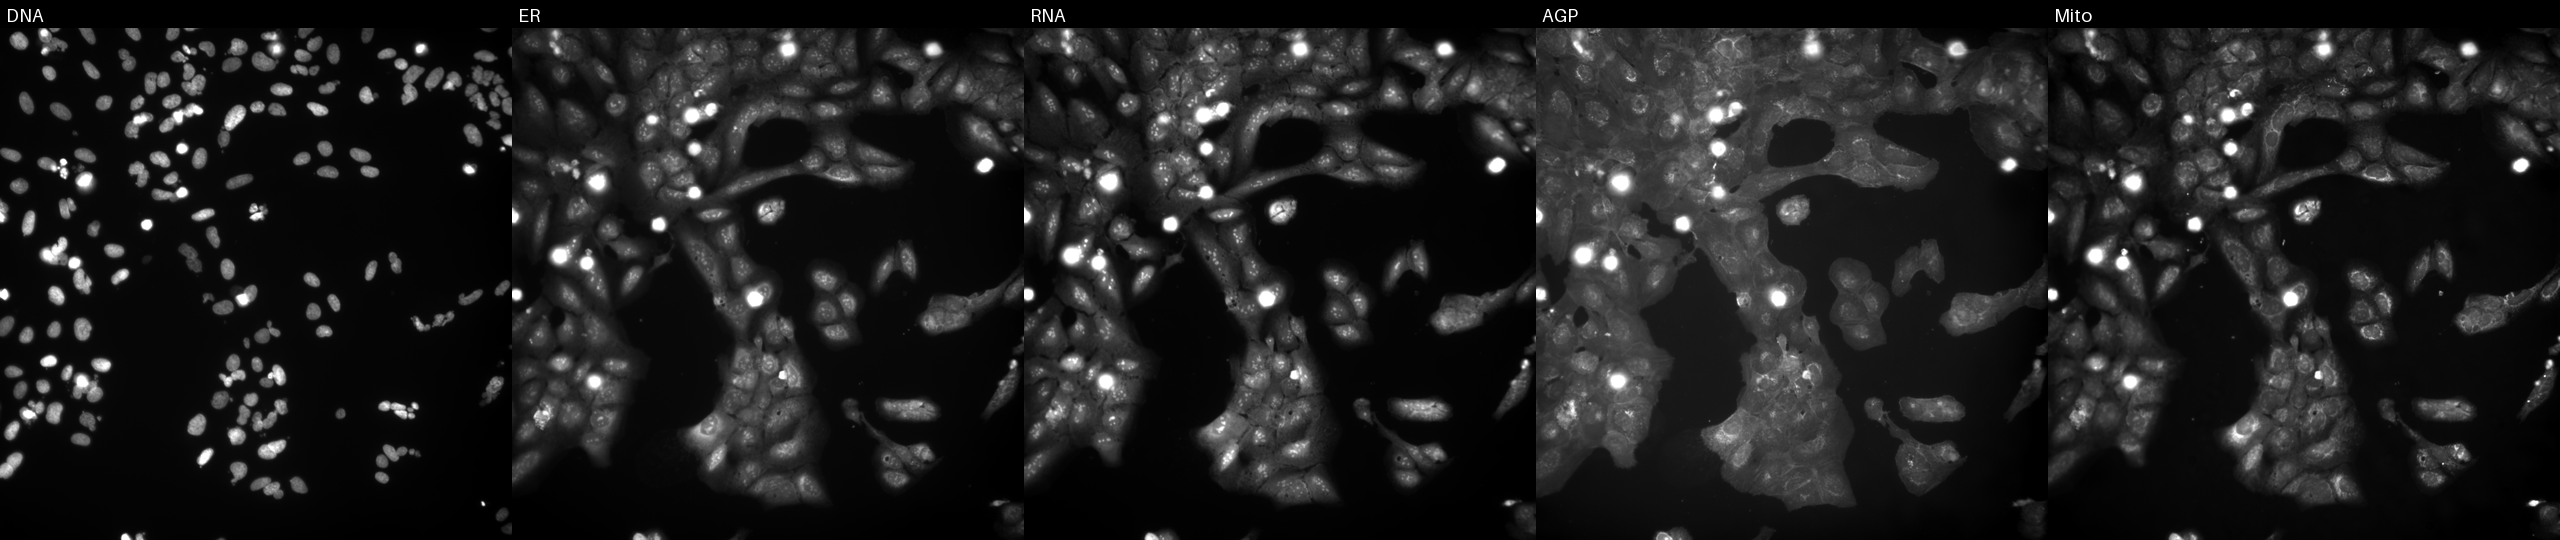
This image strip shows the five Cell Painting channels for a single field of U2OS cells treated with a small-molecule compound [SMILES: Cc1ccc(C(C)(C)C)c(OCC(=O)N=c2[nH]ccs2)c1] (JUMP id JCP2022_012995). Panels show, left to right, DNA (nuclei); ER (endoplasmic reticulum); RNA (nucleoli and cytoplasmic RNA); AGP (actin cytoskeleton, Golgi, and plasma membrane); Mito (mitochondria). Source 9, plate GR00003382, well F41.